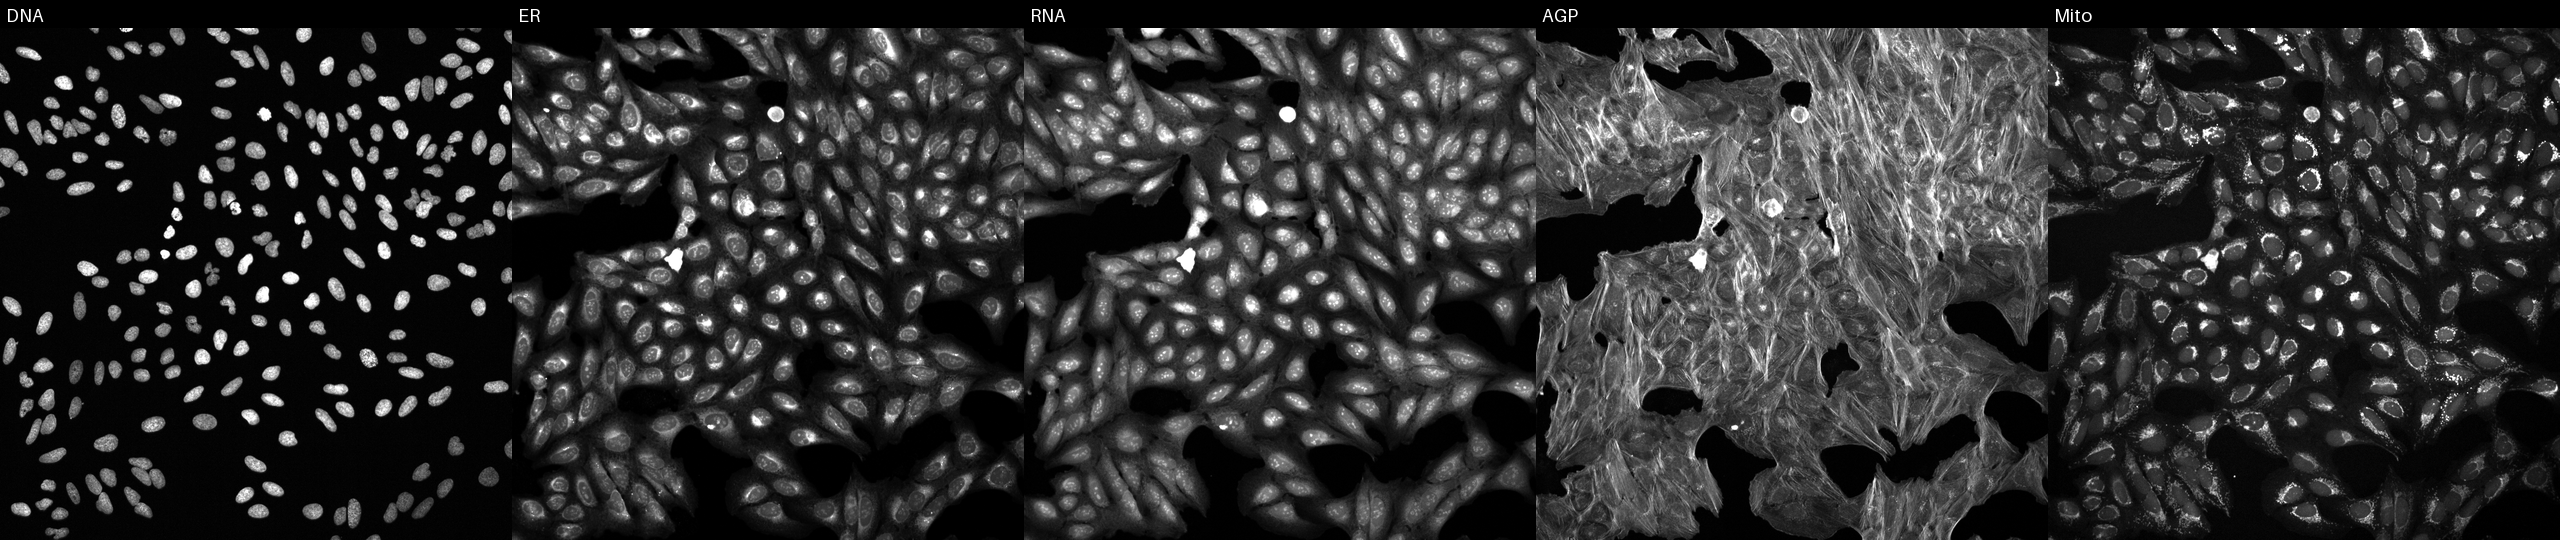
JUMP Cell Painting — TARGET2 plate. U2OS cells exposed to DMSO alone as a negative control (JUMP id JCP2022_033924). The five panels, left to right, show DNA (nuclei); ER (endoplasmic reticulum); RNA (nucleoli and cytoplasmic RNA); AGP (actin cytoskeleton, Golgi, and plasma membrane); Mito (mitochondria). Source 6, plate 110000293081, well H06.